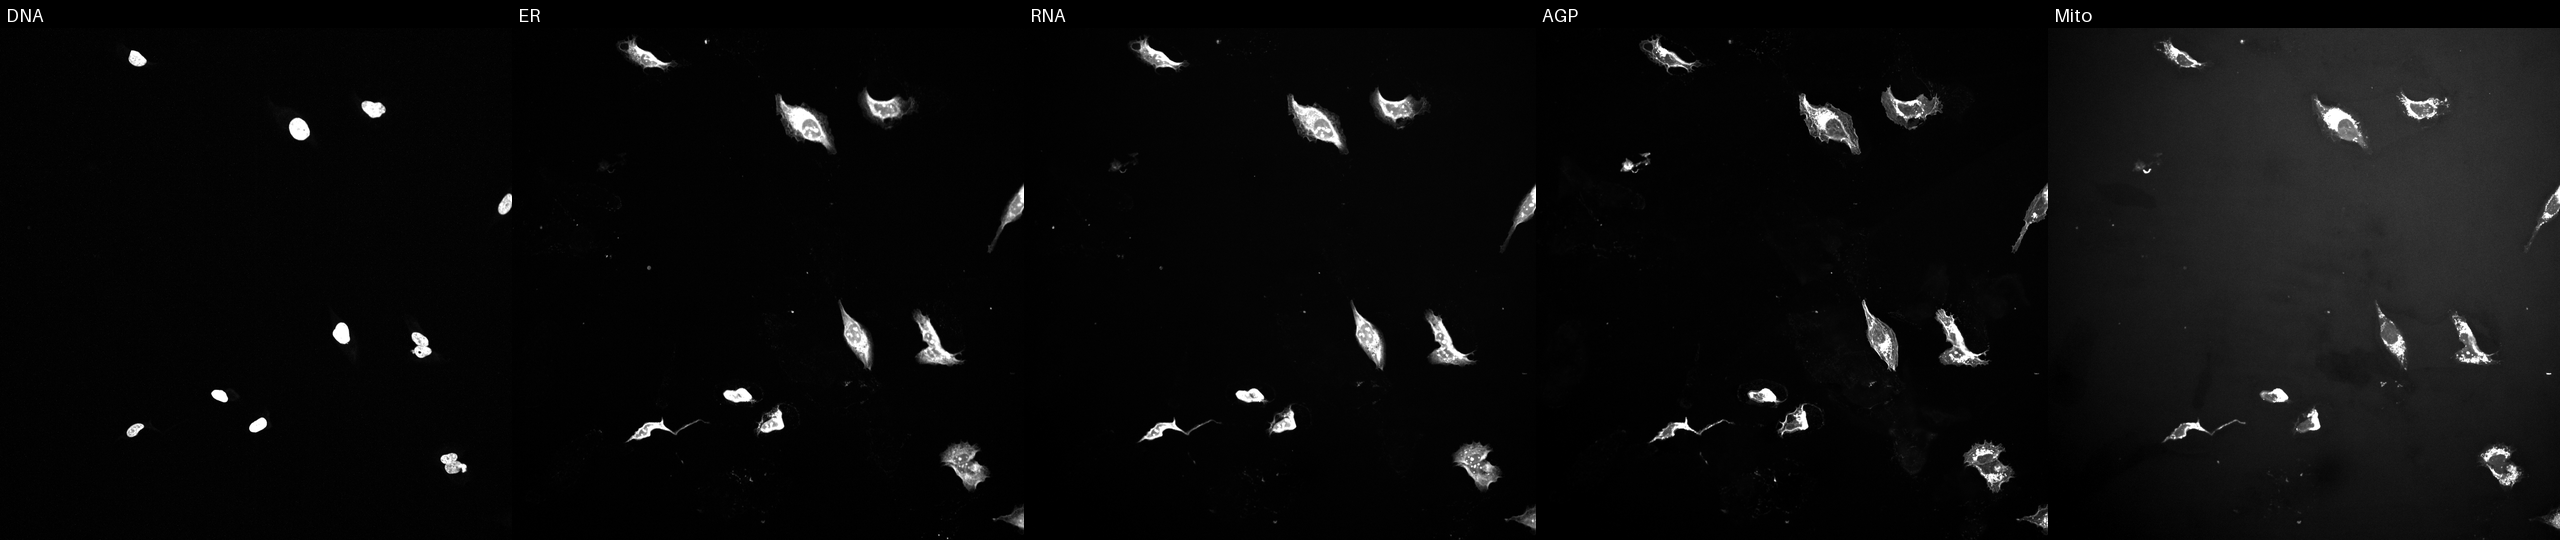
Five-channel Cell Painting image of U2OS cells treated with a small-molecule compound (InChIKey BBDGBGOVJPEFBT-UHFFFAOYSA-N) [SMILES: c1cc(-c2cnn3cc(-c4ccc(N5CCNCC5)cc4)cnc23)c2cccnc2c1]. Channels (left→right): DNA (nuclei); ER (endoplasmic reticulum); RNA (nucleoli and cytoplasmic RNA); AGP (actin cytoskeleton, Golgi, and plasma membrane); Mito (mitochondria).